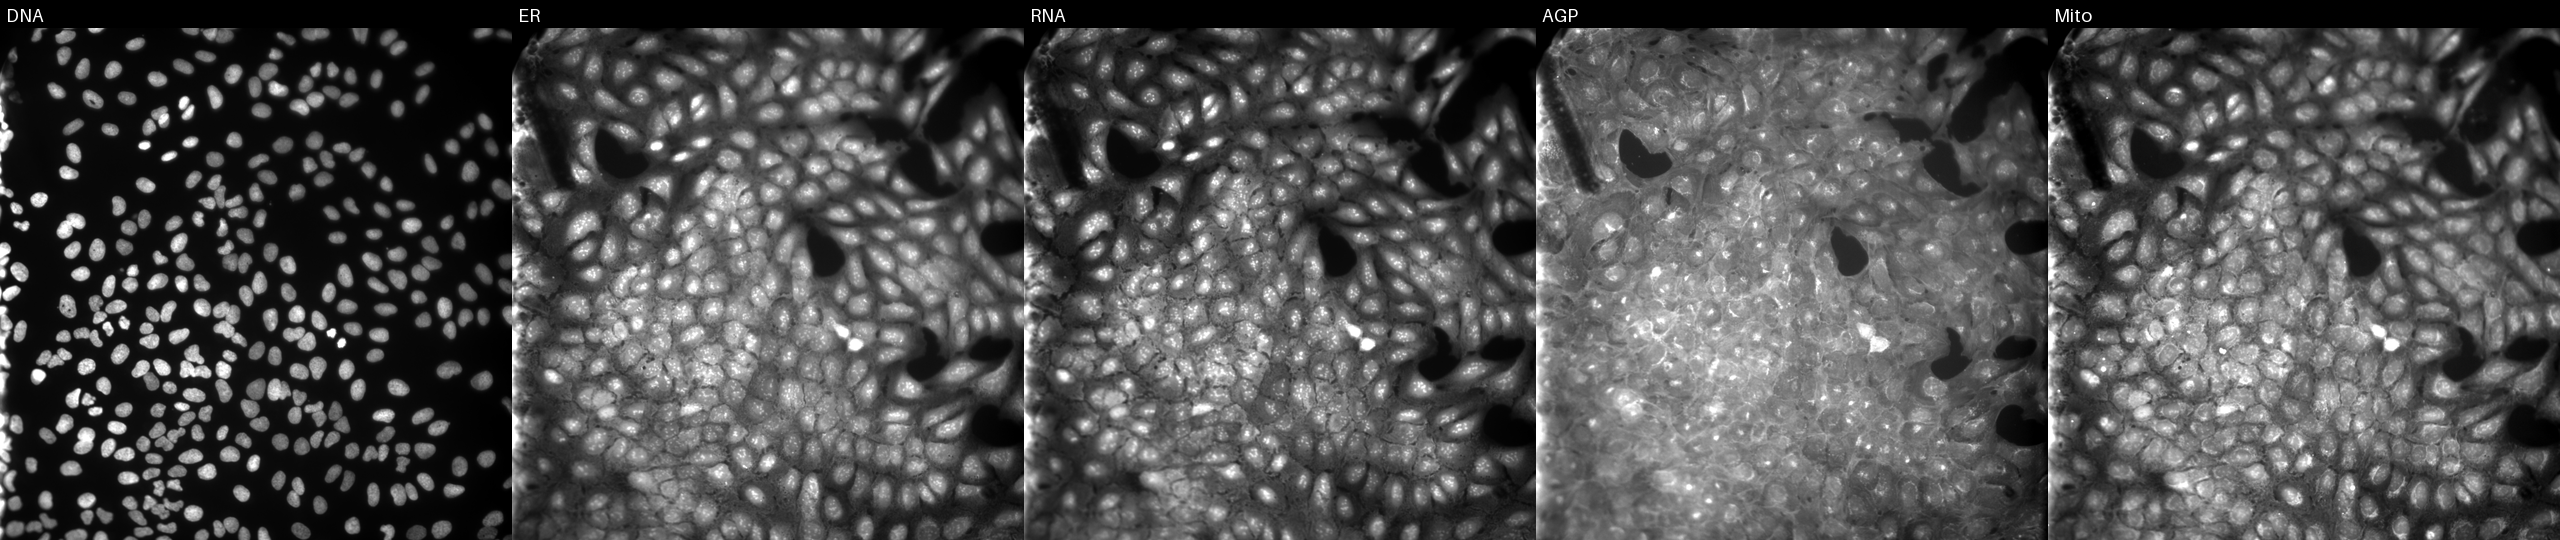
Five-channel Cell Painting image of U2OS cells exposed to a small-molecule compound. From left to right: Hoechst 33342, concanavalin A, SYTO 14, phalloidin and WGA, MitoTracker. Source 9, plate GR00003381, well AA03.